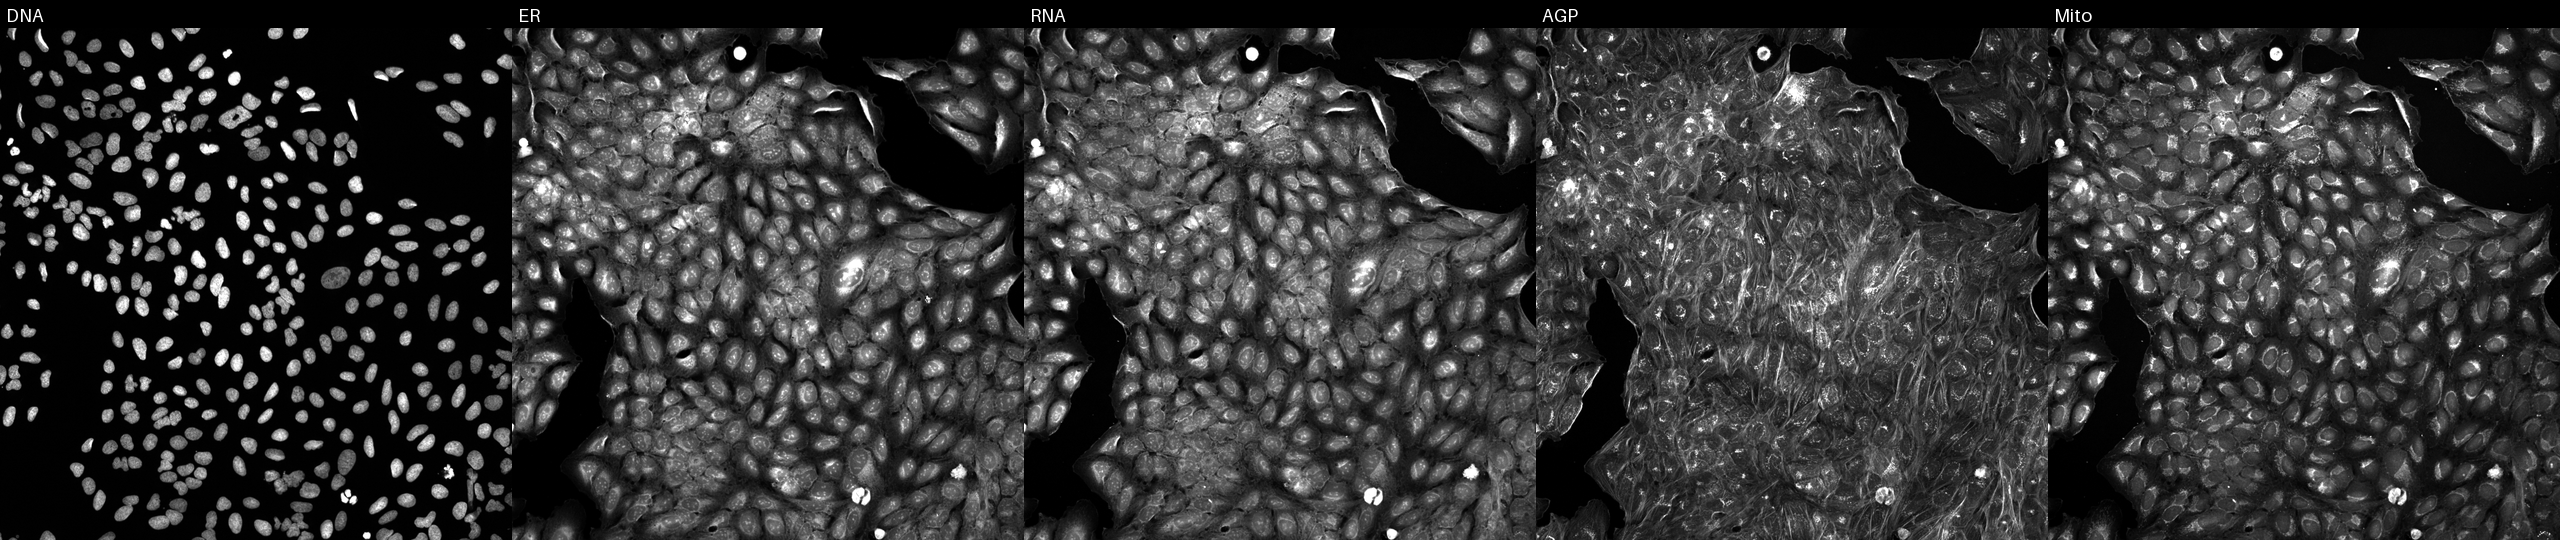
U2OS cells, Cell Painting assay, perturbed with a small-molecule compound. From left to right: Hoechst 33342, concanavalin A, SYTO 14, phalloidin and WGA, MitoTracker. Each panel is percentile-stretched 16-bit fluorescence. Source 5, plate APTJUM105, well F17.